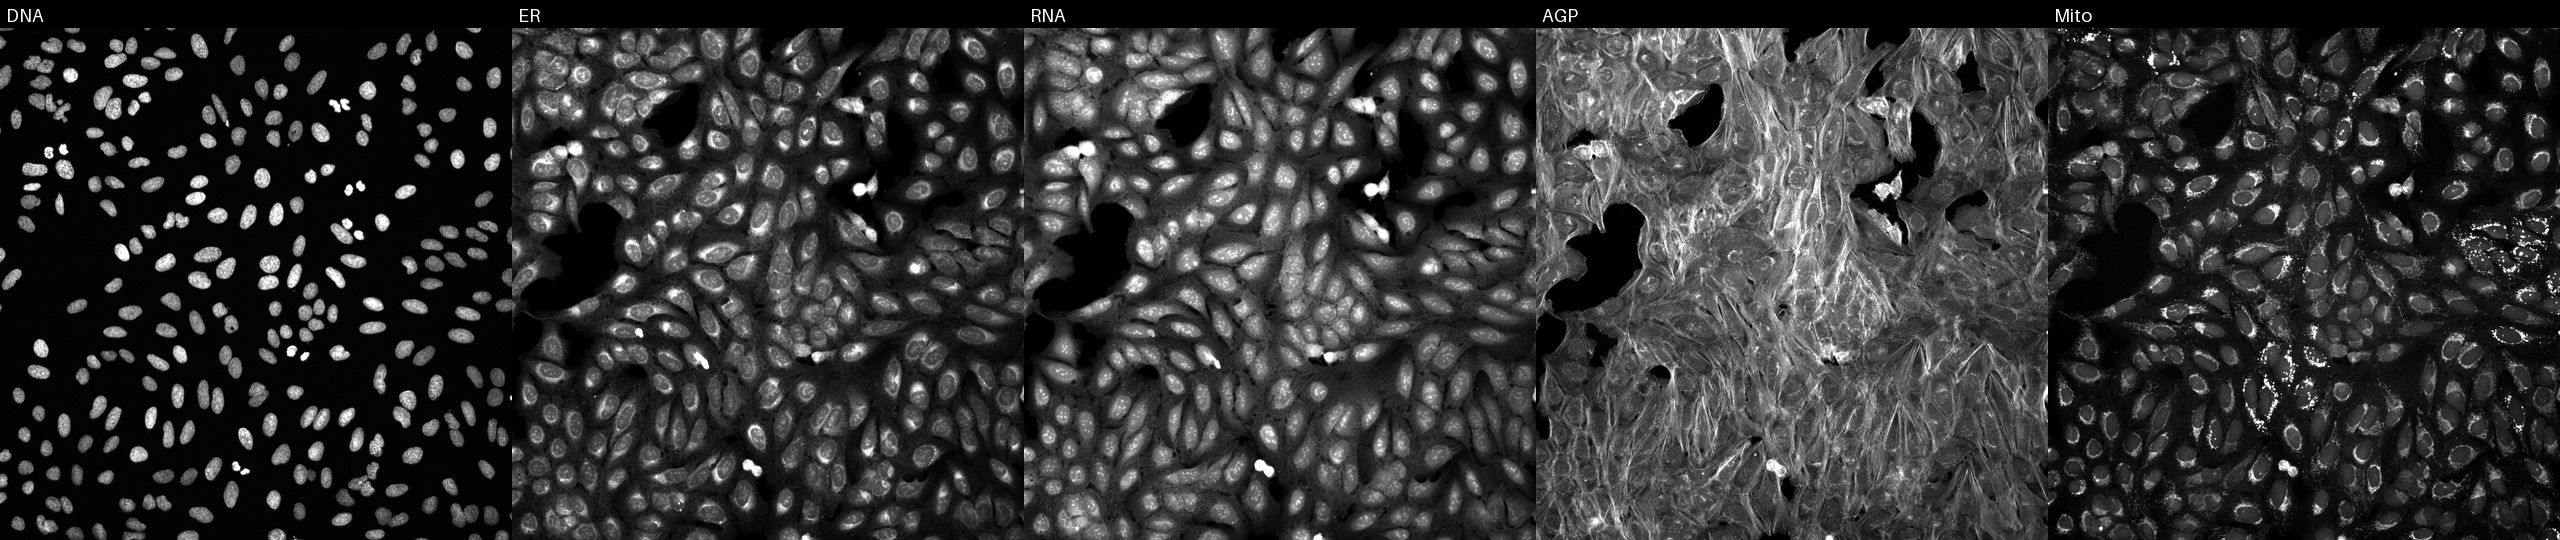
The five panels, left to right, show DNA, ER, RNA, AGP, and Mito. U2OS osteosarcoma cells perturbed with a small-molecule compound (InChIKey PVGVEVZDTXFQBX-UHFFFAOYSA-N) [SMILES: CC(C)c1ccc(CCNC(=O)CN2C(=O)NC3(CCCC3)C2=O)cc1] (JUMP id JCP2022_071168). Cell Painting assay, JUMP-CP dataset.